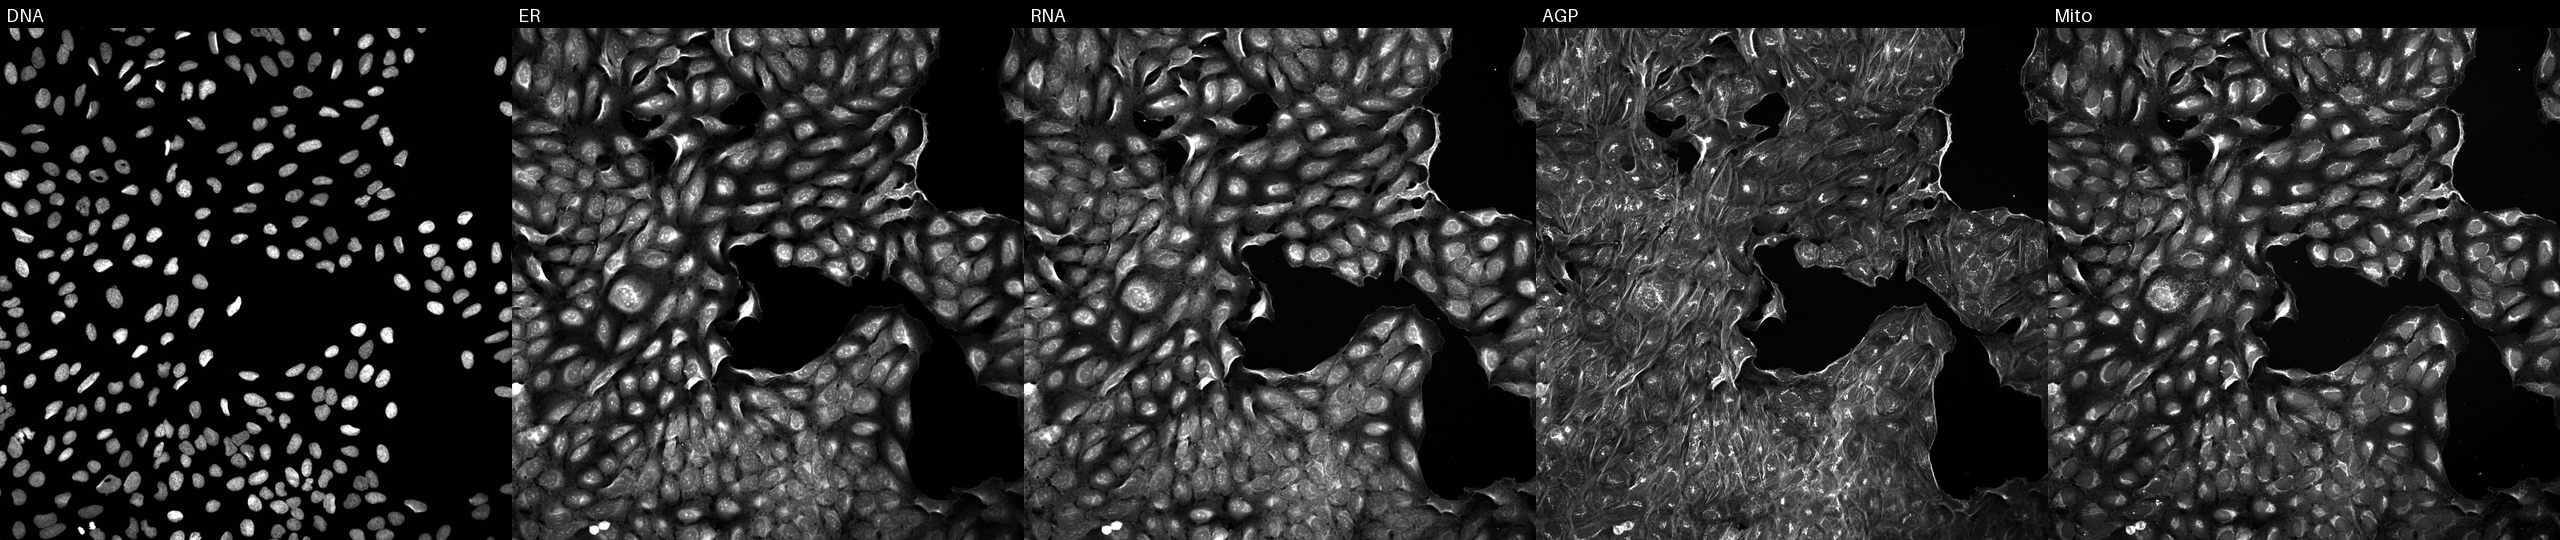
U2OS cells, Cell Painting assay, perturbed with a small-molecule compound [SMILES: CCn1c(Cn2nnc(-c3cccc(Cl)c3)n2)nc2cc(S(=O)(=O)N3CCOCC3)ccc21]. Panels show, left to right, DNA (nuclei); ER (endoplasmic reticulum); RNA (nucleoli and cytoplasmic RNA); AGP (actin cytoskeleton, Golgi, and plasma membrane); Mito (mitochondria). Each panel is percentile-stretched 16-bit fluorescence. Source 5, plate APTJUM105, well L20.